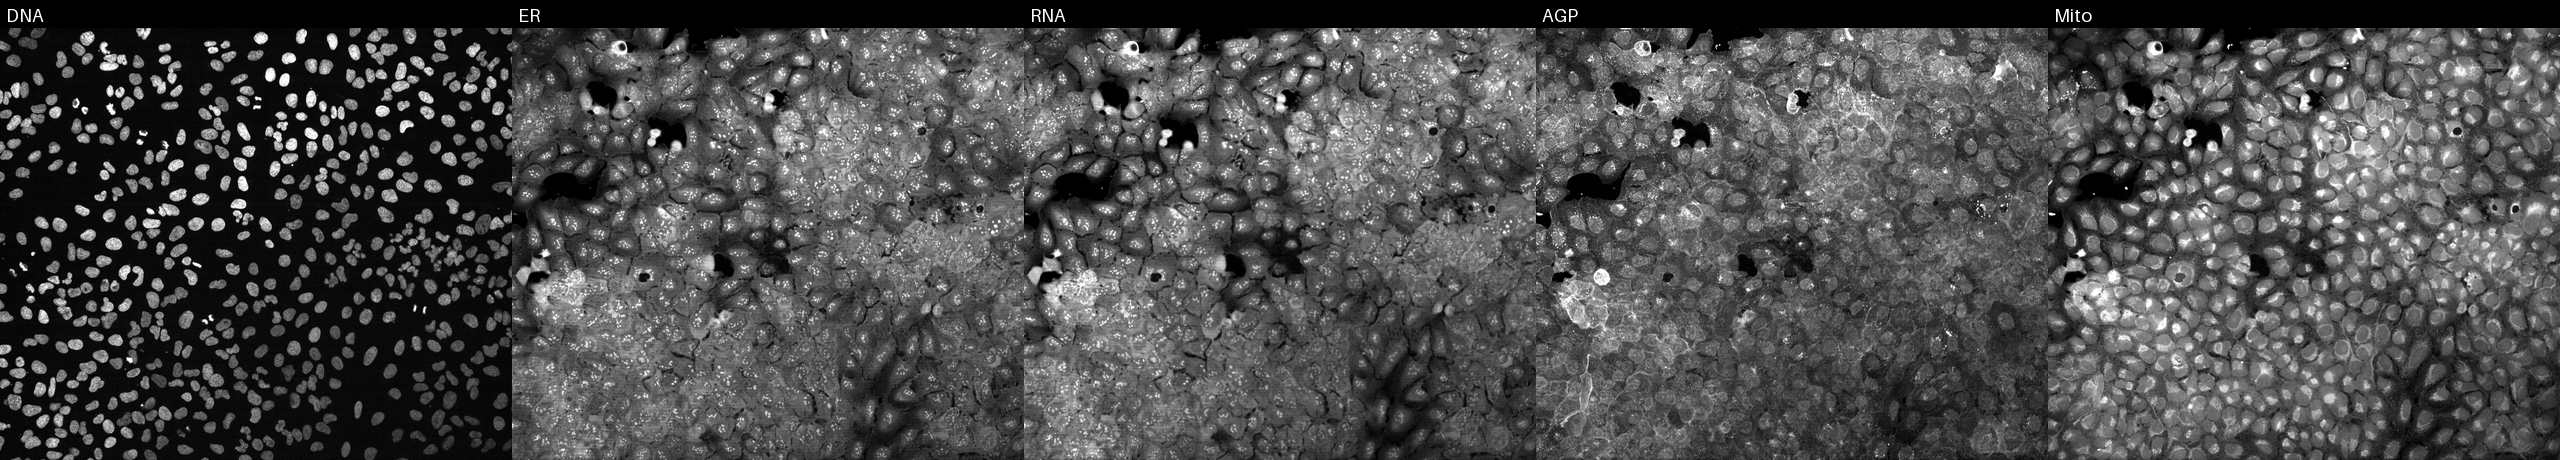
Panels show, left to right, DNA (nuclei); ER (endoplasmic reticulum); RNA (nucleoli and cytoplasmic RNA); AGP (actin cytoskeleton, Golgi, and plasma membrane); Mito (mitochondria). U2OS osteosarcoma cells following CRISPR knockout of PYCR1. Cell Painting assay, JUMP-CP dataset. Source 13, plate CP-CC9-R1-01, well G16.